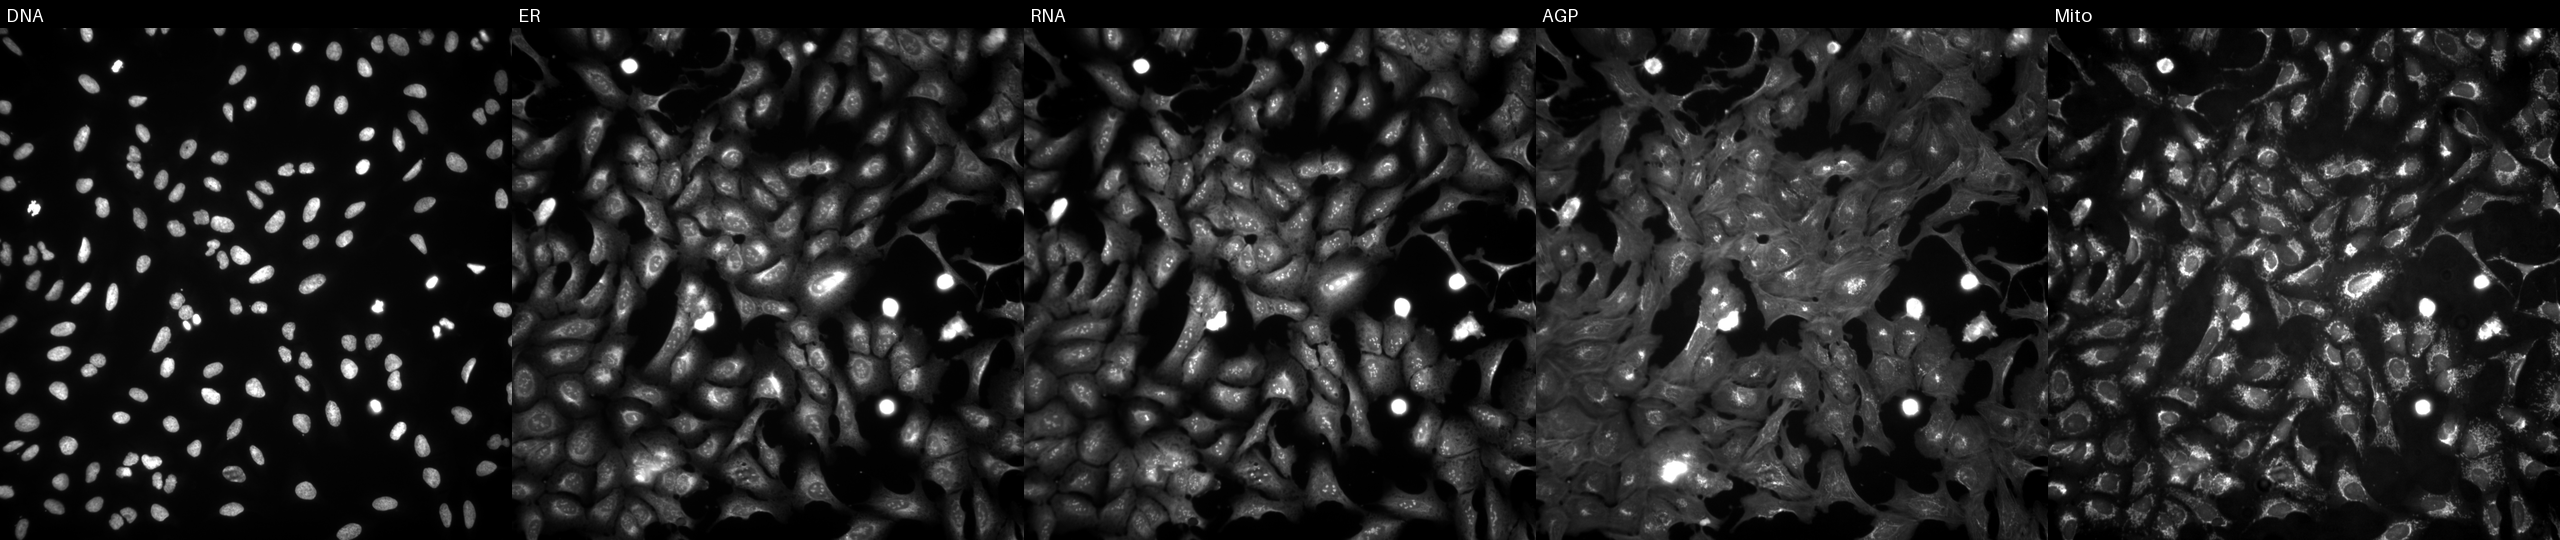
Five-channel Cell Painting image of U2OS cells transduced with an ORF construct for IZUMO4 (JUMP id JCP2022_913392). Panels show, left to right, DNA (nuclei); ER (endoplasmic reticulum); RNA (nucleoli and cytoplasmic RNA); AGP (actin cytoskeleton, Golgi, and plasma membrane); Mito (mitochondria).